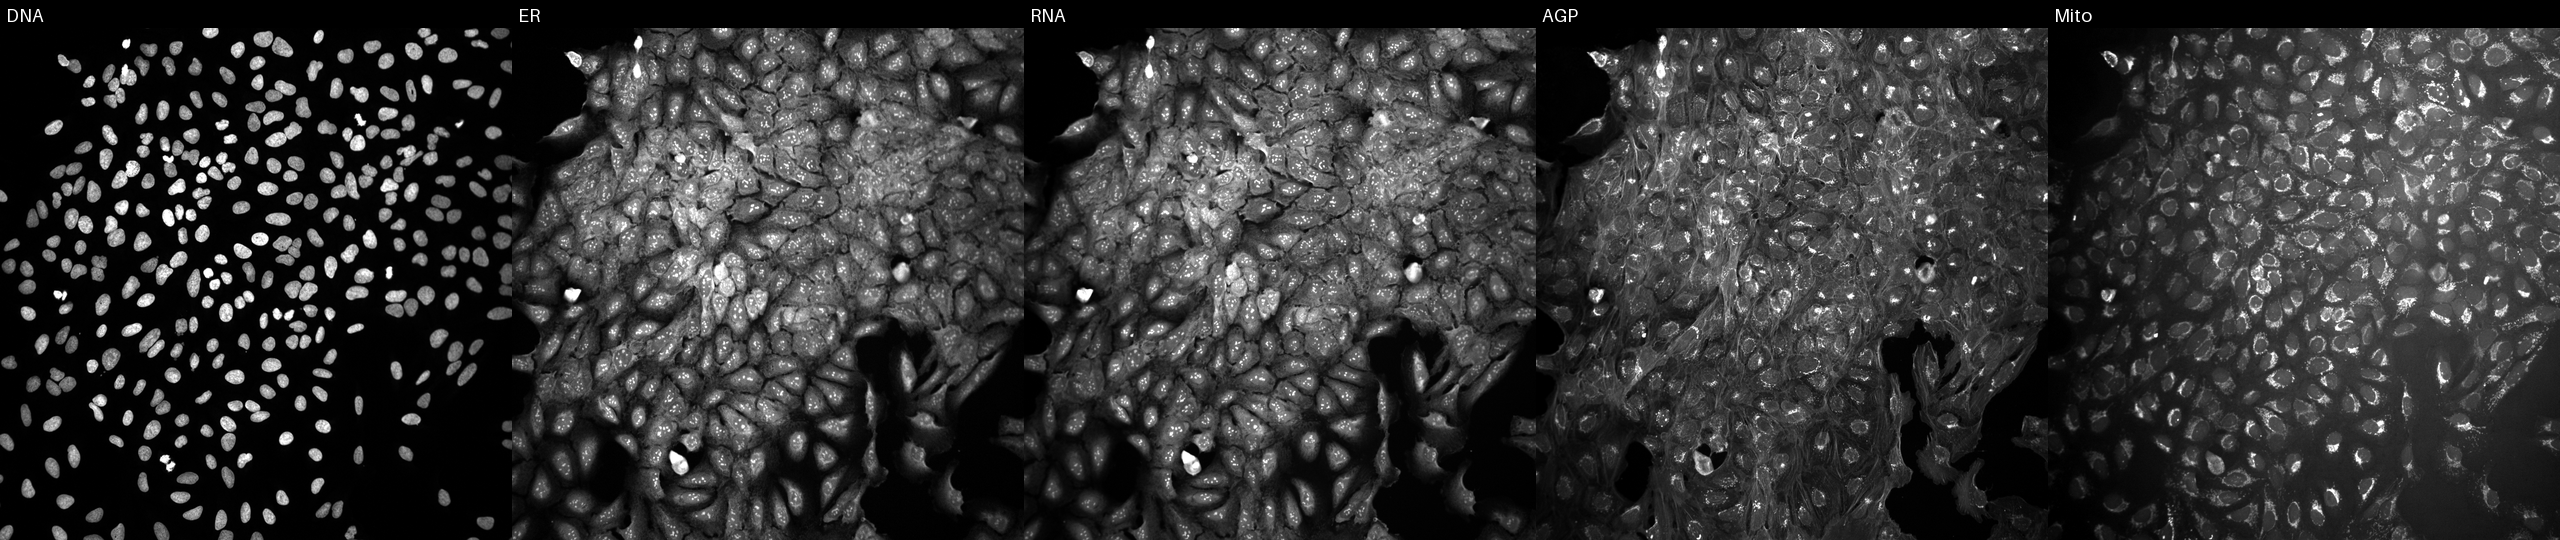
High-content fluorescence microscopy (Cell Painting). Cell line: U2OS. Perturbation: treated with DMSO vehicle only (negative control). The five panels, left to right, show DNA, ER, RNA, AGP, and Mito.